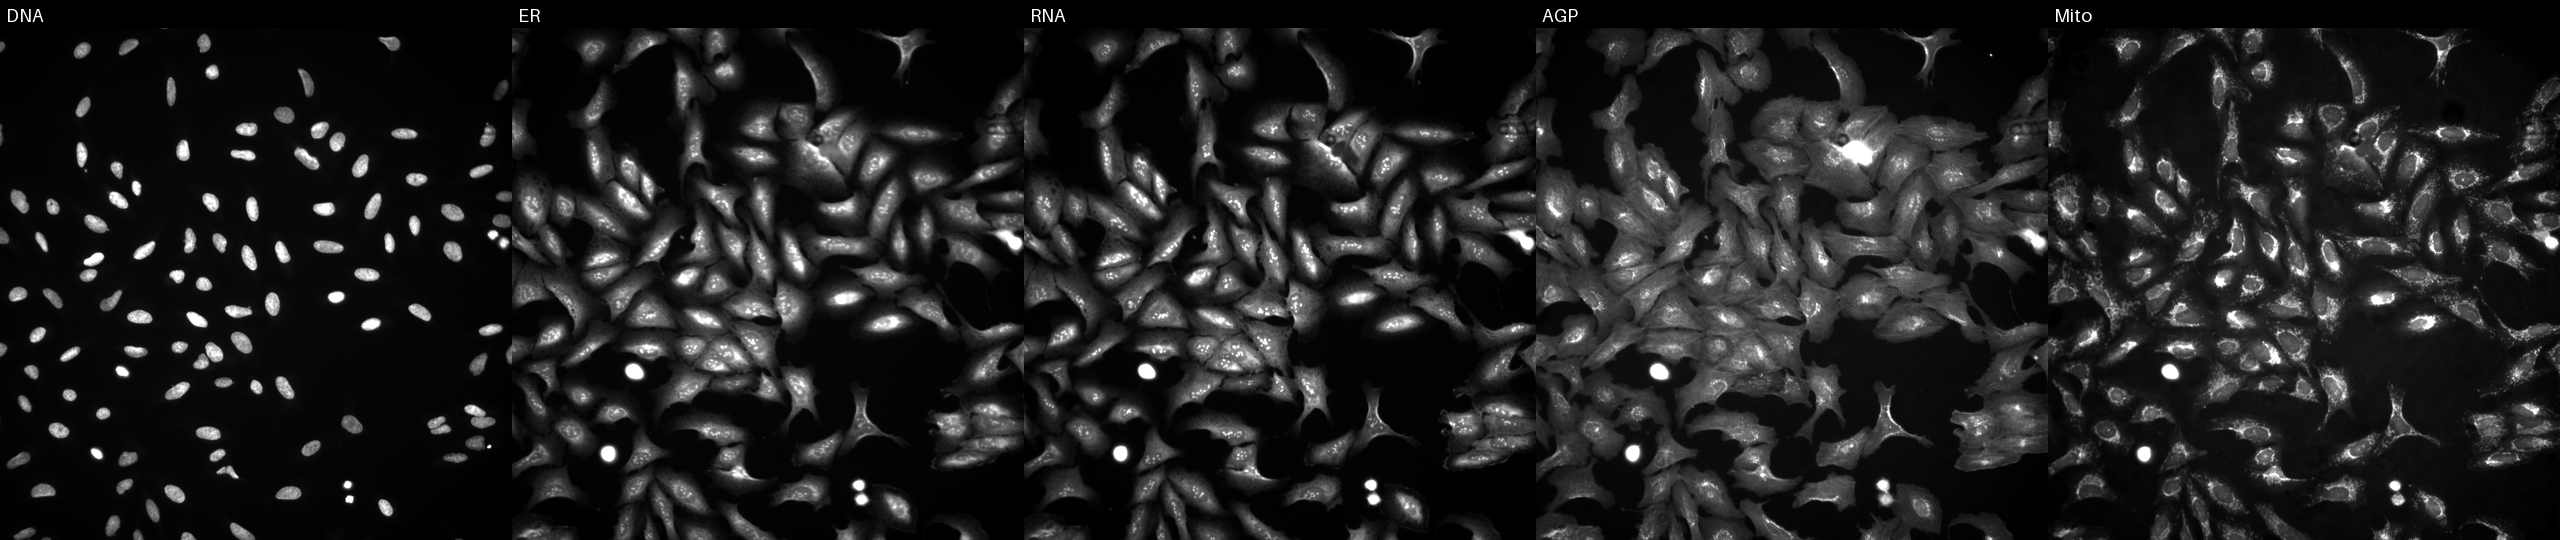
Five-channel Cell Painting image of U2OS cells overexpressing LCK via ORF transduction (JUMP id JCP2022_912952). Panels show, left to right, DNA, ER, RNA, AGP, and Mito. Source 4, plate BR00124787, well H17.